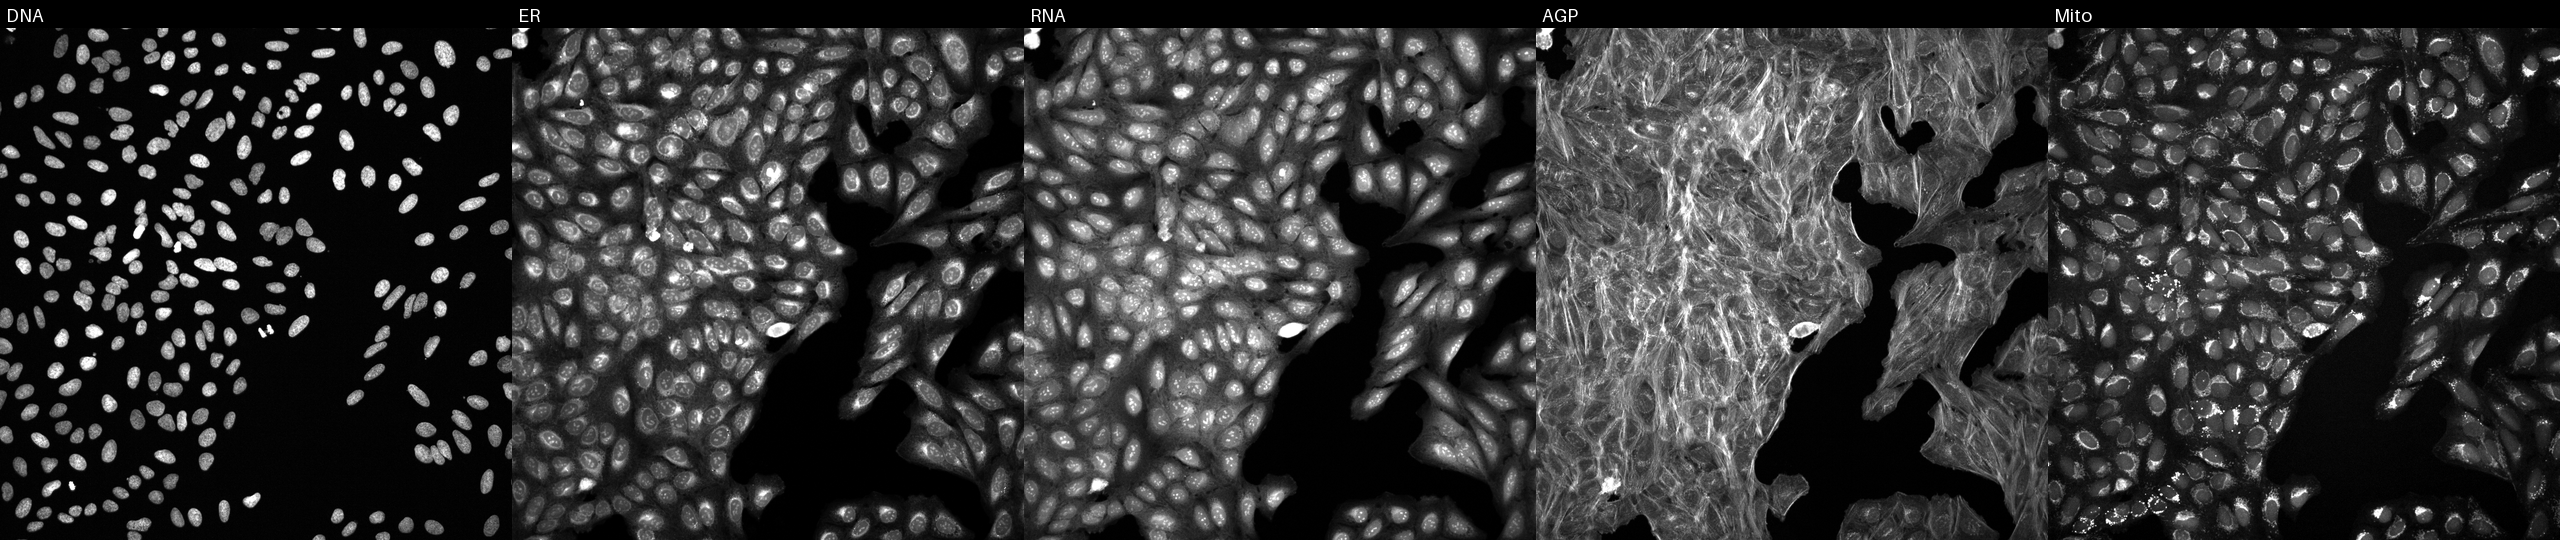
U2OS cells, Cell Painting assay, exposed to a small-molecule compound (InChIKey XDFKWGIBQMHSOH-UHFFFAOYSA-N) (JUMP id JCP2022_102917). The five panels, left to right, show DNA, ER, RNA, AGP, and Mito. Each panel is percentile-stretched 16-bit fluorescence.